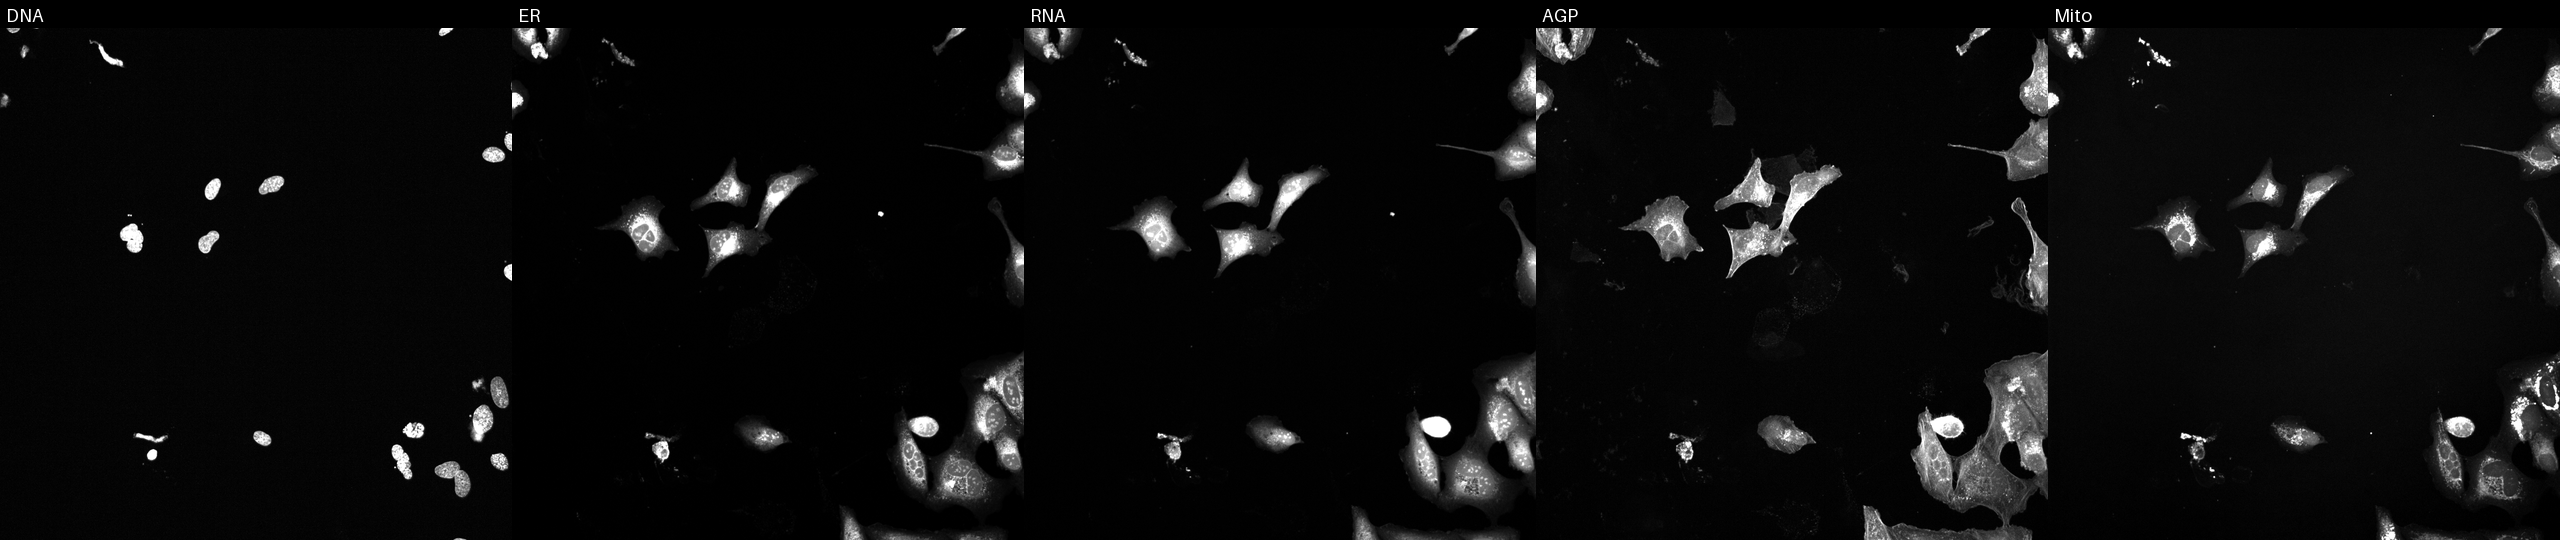
Five-channel Cell Painting image of U2OS cells exposed to a small-molecule compound (InChIKey XQVVPGYIWAGRNI-UHFFFAOYSA-N). Panels show, left to right, DNA, ER, RNA, AGP, and Mito. Source 6, plate 110000294901, well J20.